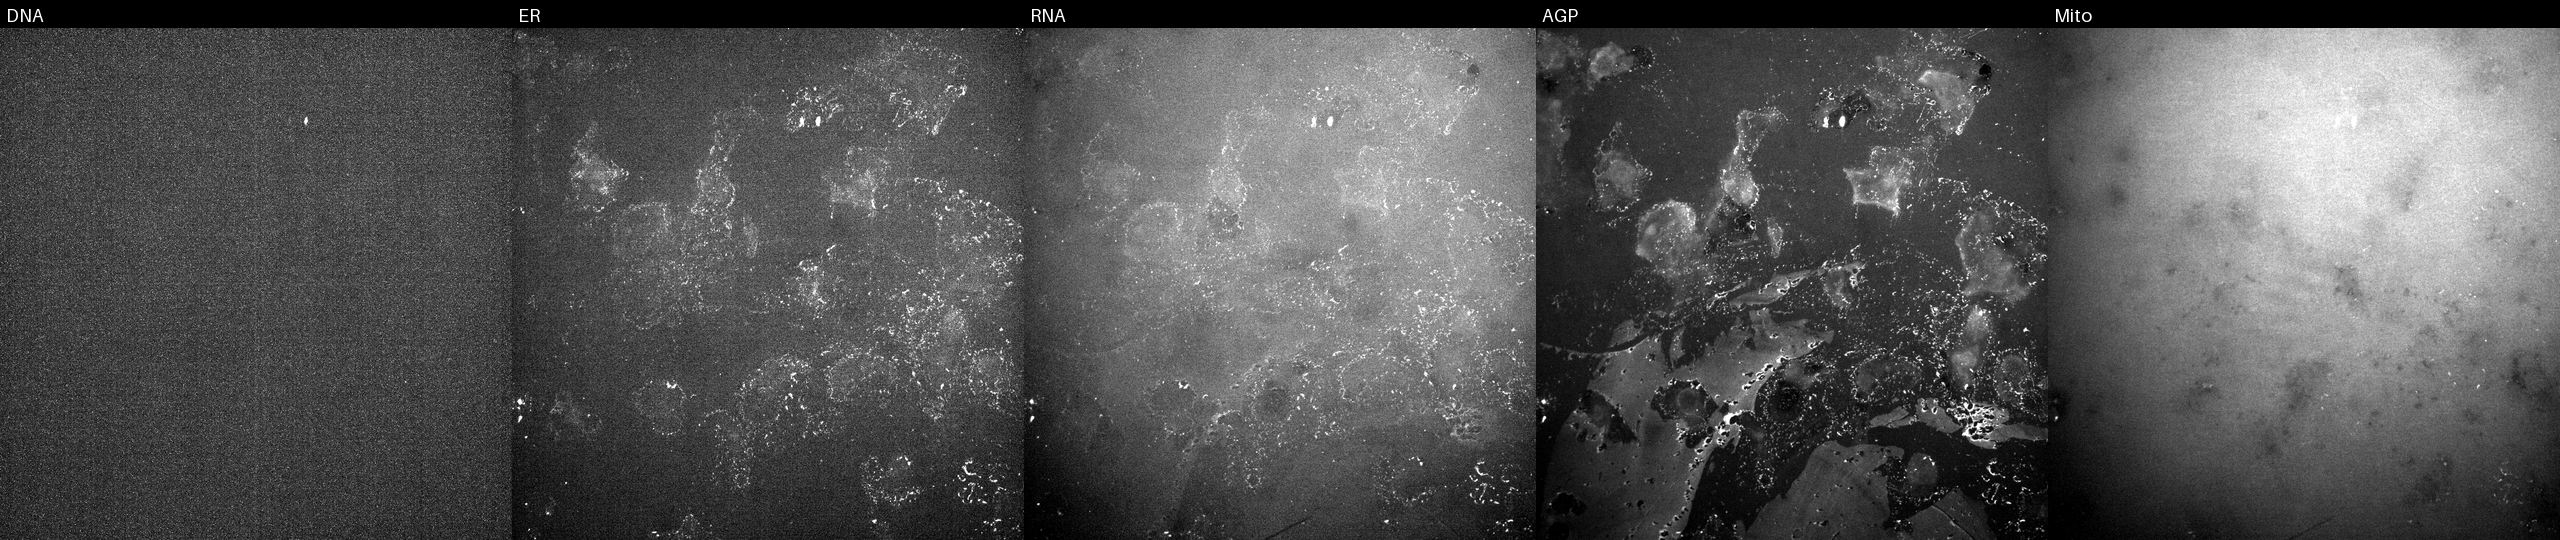
U2OS cells, Cell Painting assay, treated with a small-molecule compound (InChIKey DUKQPWDVIZDABV-UHFFFAOYSA-N). Panels show, left to right, DNA (nuclei); ER (endoplasmic reticulum); RNA (nucleoli and cytoplasmic RNA); AGP (actin cytoskeleton, Golgi, and plasma membrane); Mito (mitochondria). Each panel is percentile-stretched 16-bit fluorescence. Source 10, plate Dest210803-153958, well D08.